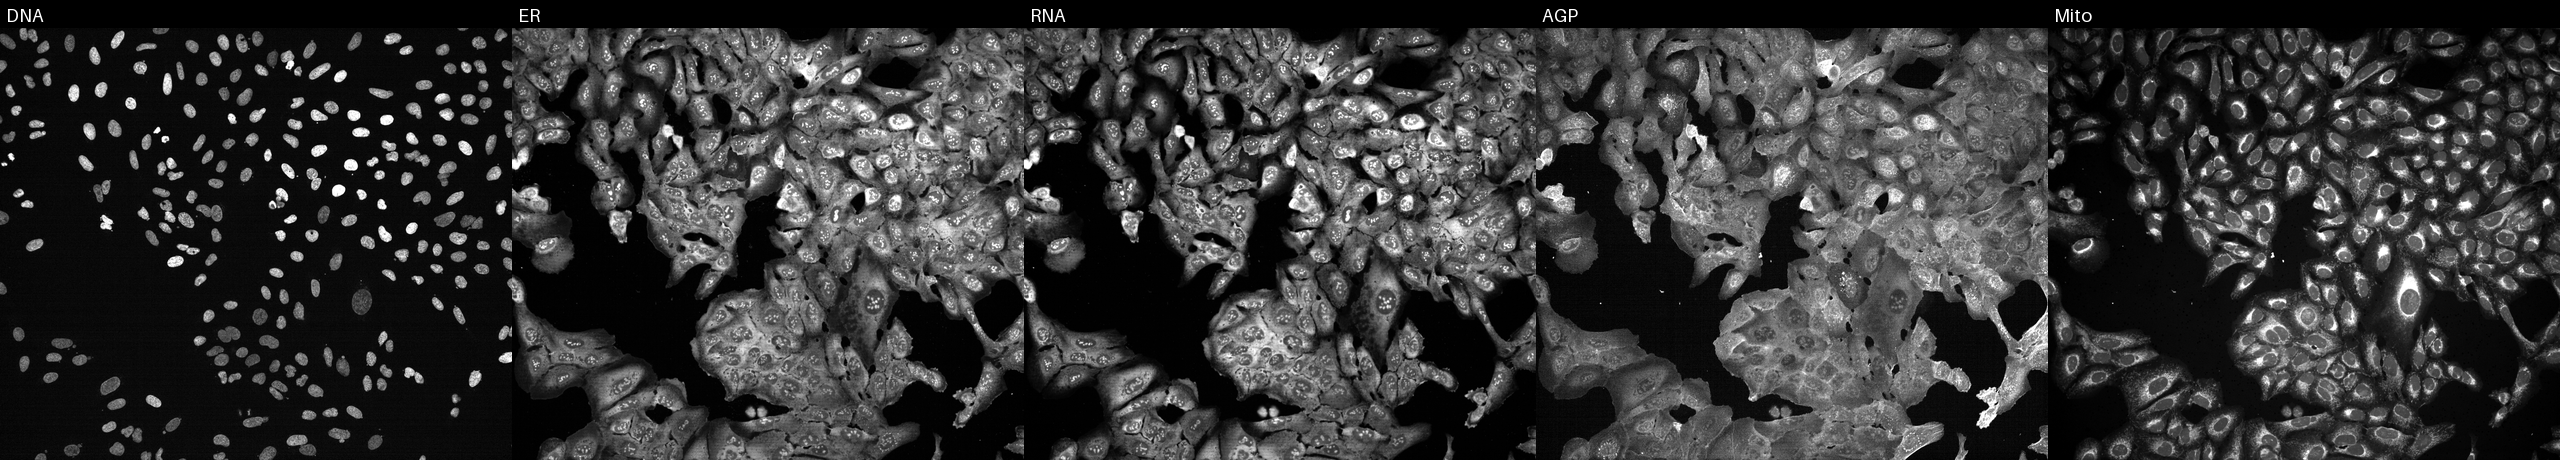
The five panels, left to right, show Hoechst 33342, concanavalin A, SYTO 14, phalloidin and WGA, MitoTracker. U2OS osteosarcoma cells with GFRA3 knocked out by CRISPR (JUMP id JCP2022_802678). Cell Painting assay, JUMP-CP dataset.